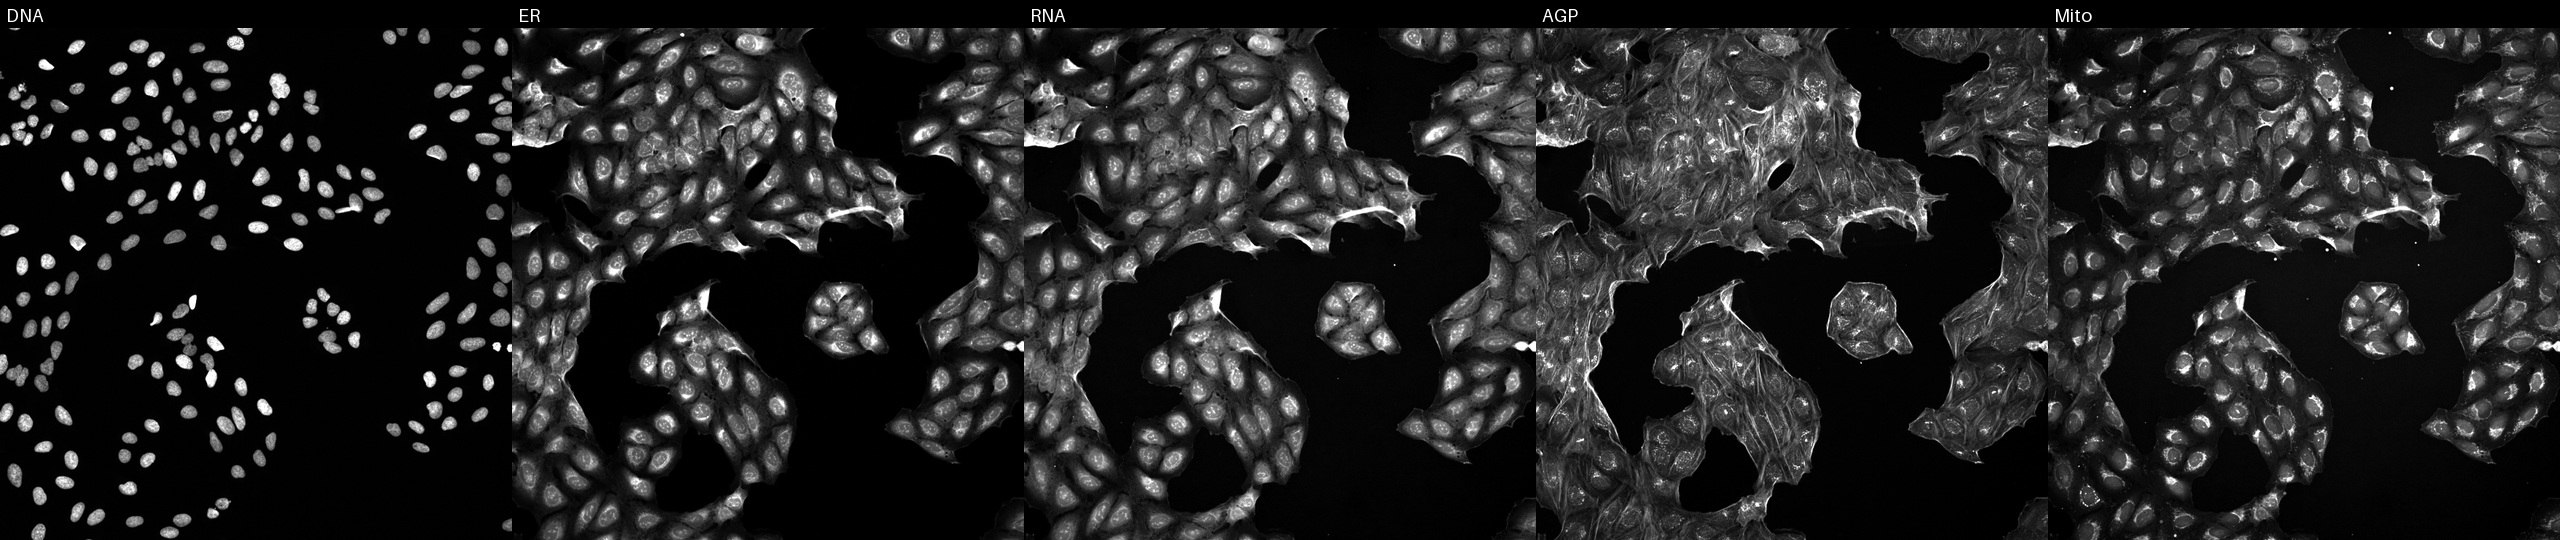
U2OS cells, Cell Painting assay, treated with DMSO vehicle only (negative control). From left to right: DNA, ER, RNA, AGP, and Mito. Each panel is percentile-stretched 16-bit fluorescence.